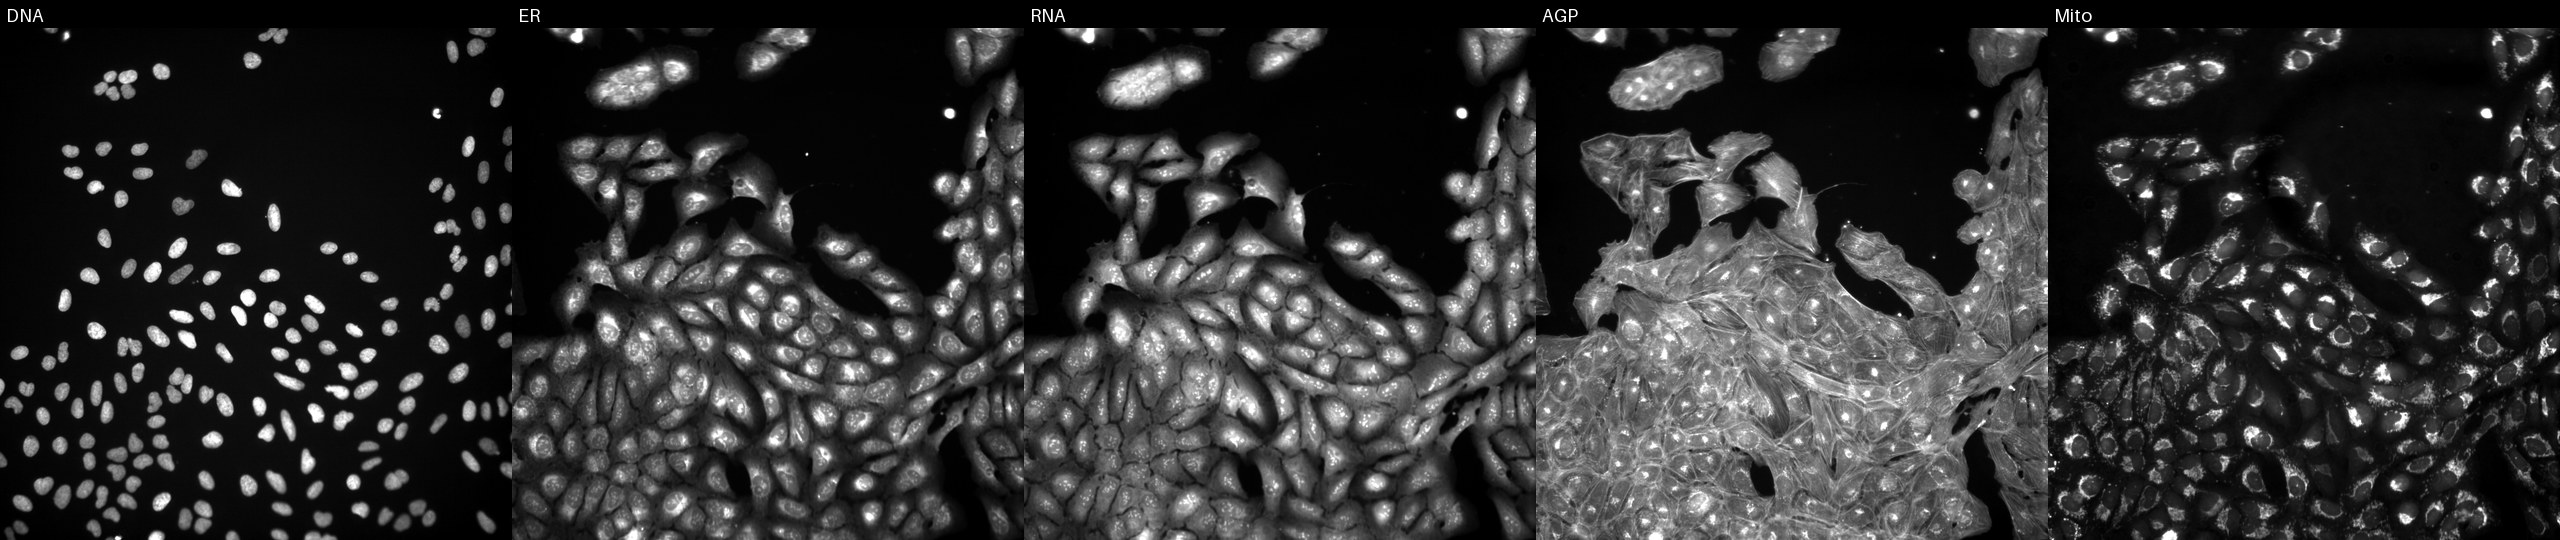
U2OS cells, Cell Painting assay, perturbed with a small-molecule compound (InChIKey HKQYGTCOTHHOMP-UHFFFAOYSA-N). Channels (left→right): DNA (nuclei); ER (endoplasmic reticulum); RNA (nucleoli and cytoplasmic RNA); AGP (actin cytoskeleton, Golgi, and plasma membrane); Mito (mitochondria). Each panel is percentile-stretched 16-bit fluorescence.